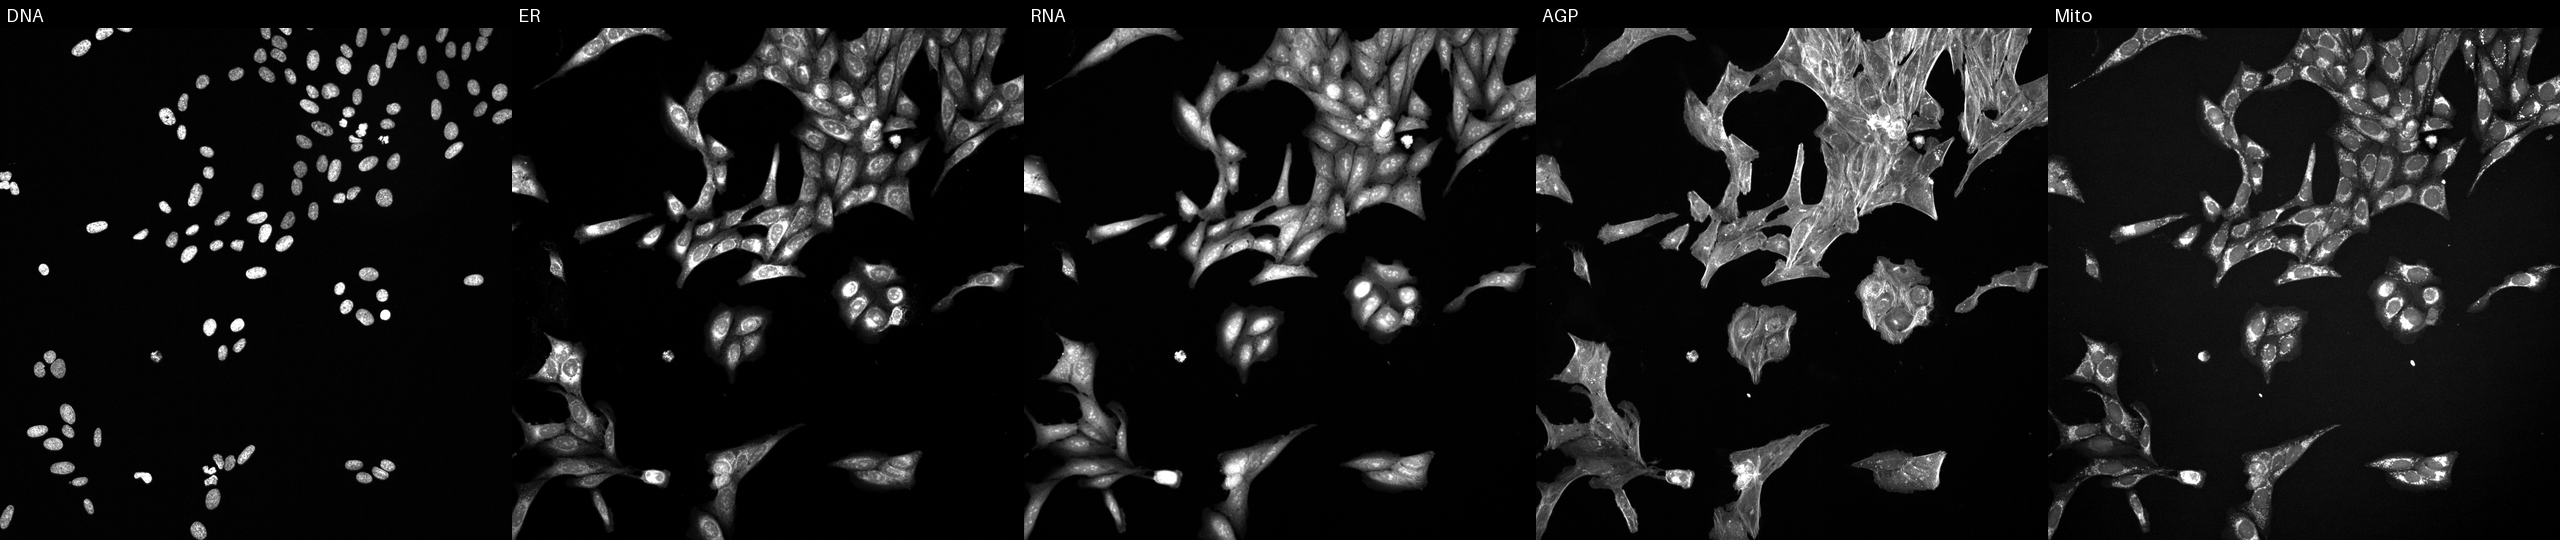
Panels show, left to right, Hoechst 33342, concanavalin A, SYTO 14, phalloidin and WGA, MitoTracker. U2OS osteosarcoma cells treated with a small-molecule compound (InChIKey DUVHPZATDJYJEW-UHFFFAOYSA-N) (JUMP id JCP2022_018354). Cell Painting assay, JUMP-CP dataset.